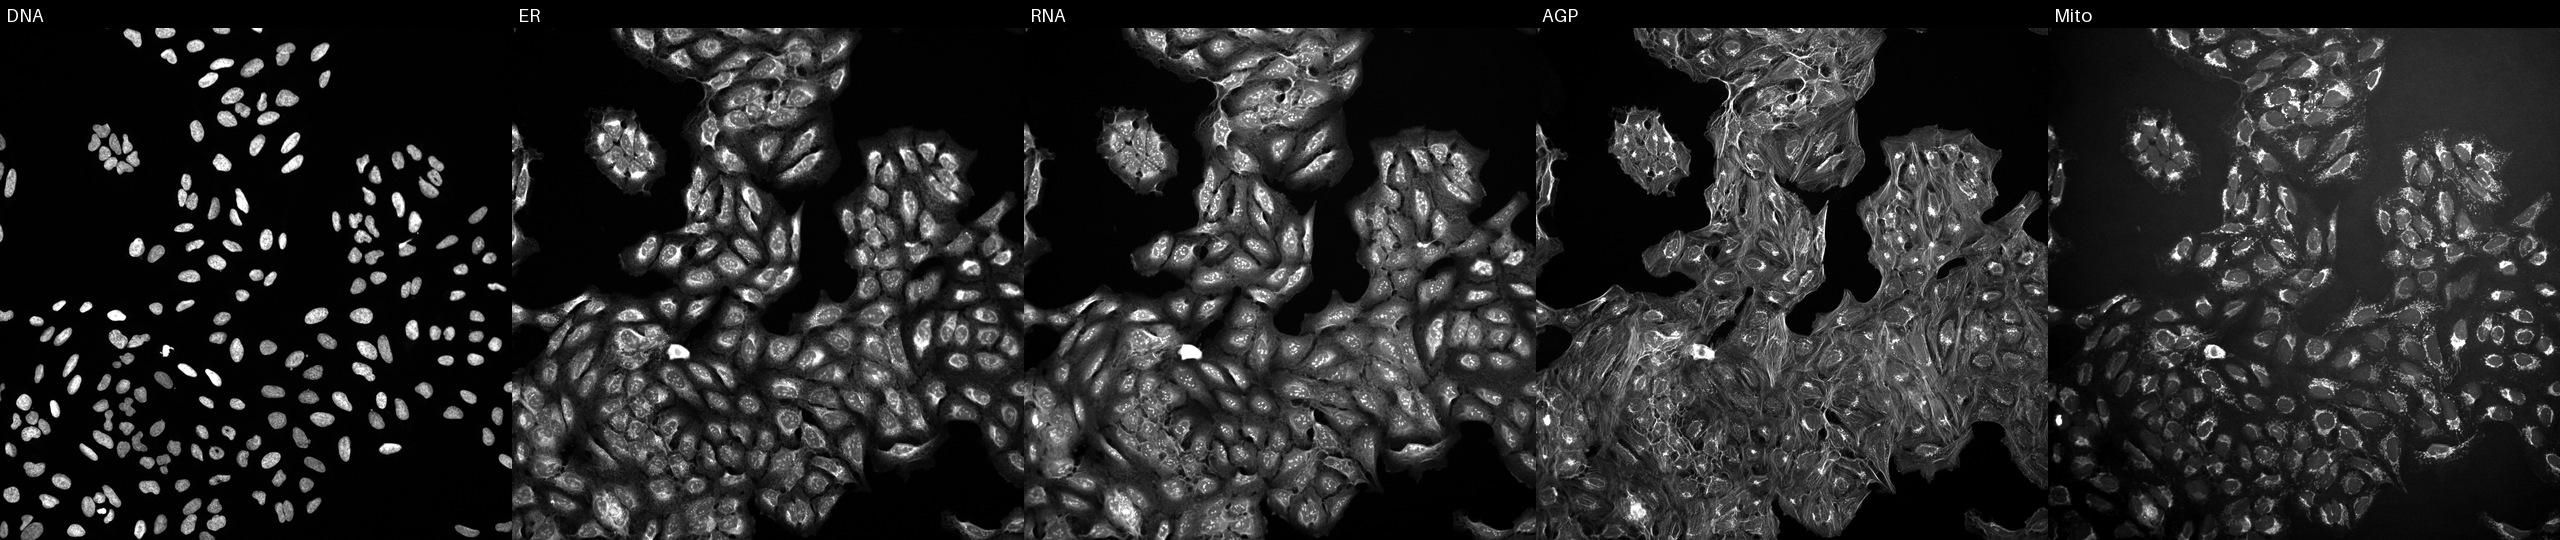
From left to right: DNA, ER, RNA, AGP, and Mito. U2OS osteosarcoma cells untreated (empty-well control) (JUMP id JCP2022_999999). Cell Painting assay, JUMP-CP dataset. Source 10, plate Dest210531-152324, well B08.